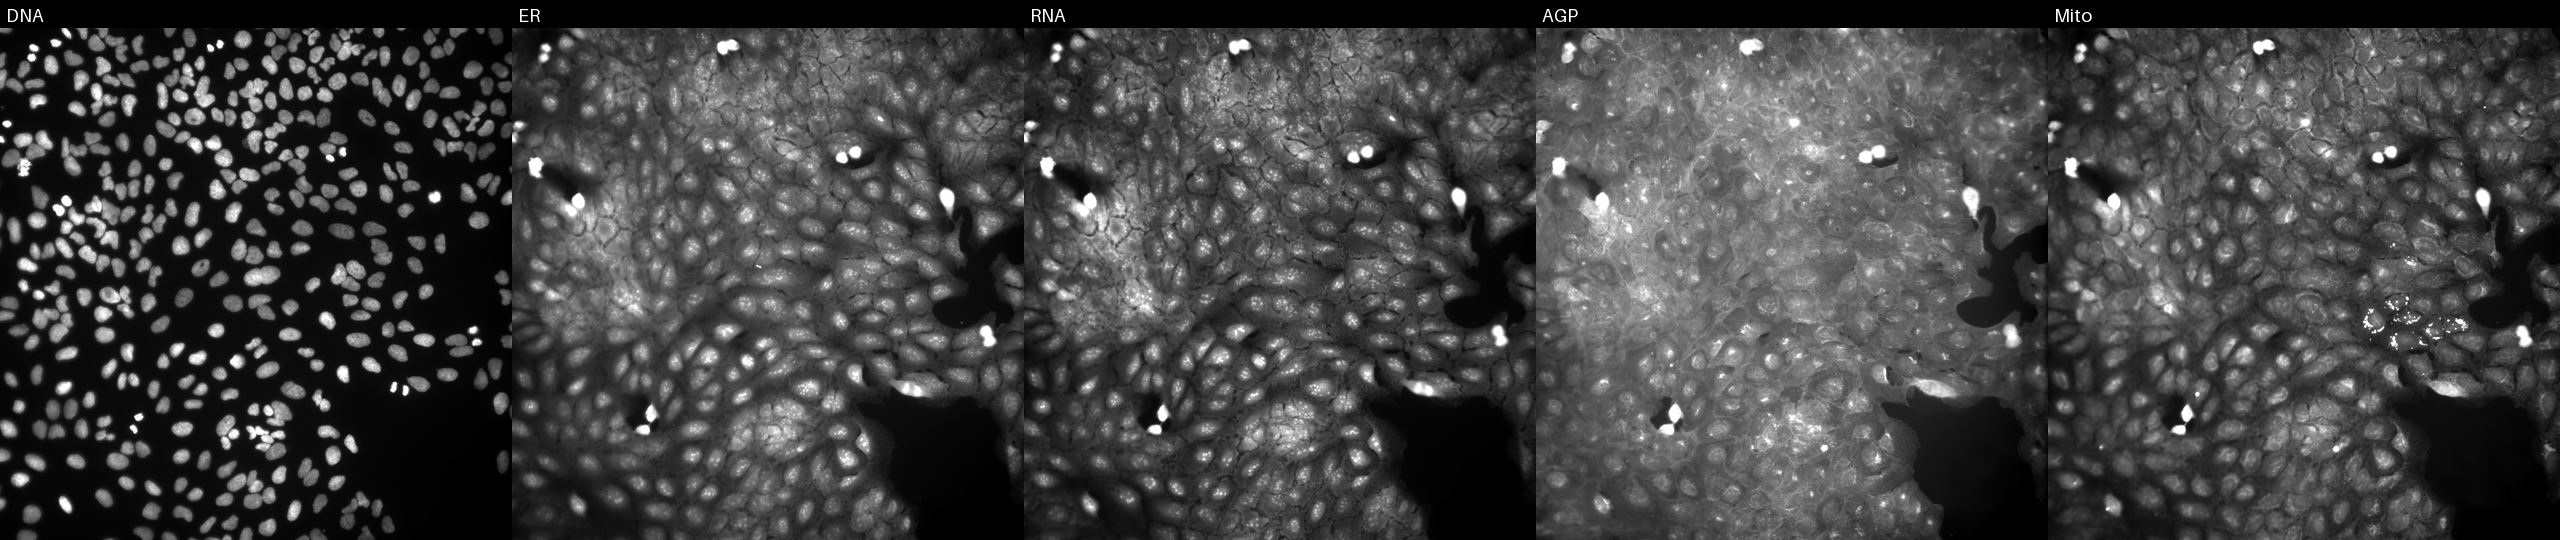
Panels show, left to right, DNA, ER, RNA, AGP, and Mito. U2OS osteosarcoma cells treated with a small-molecule compound. Cell Painting assay, JUMP-CP dataset. Source 9, plate GR00003381, well G44.